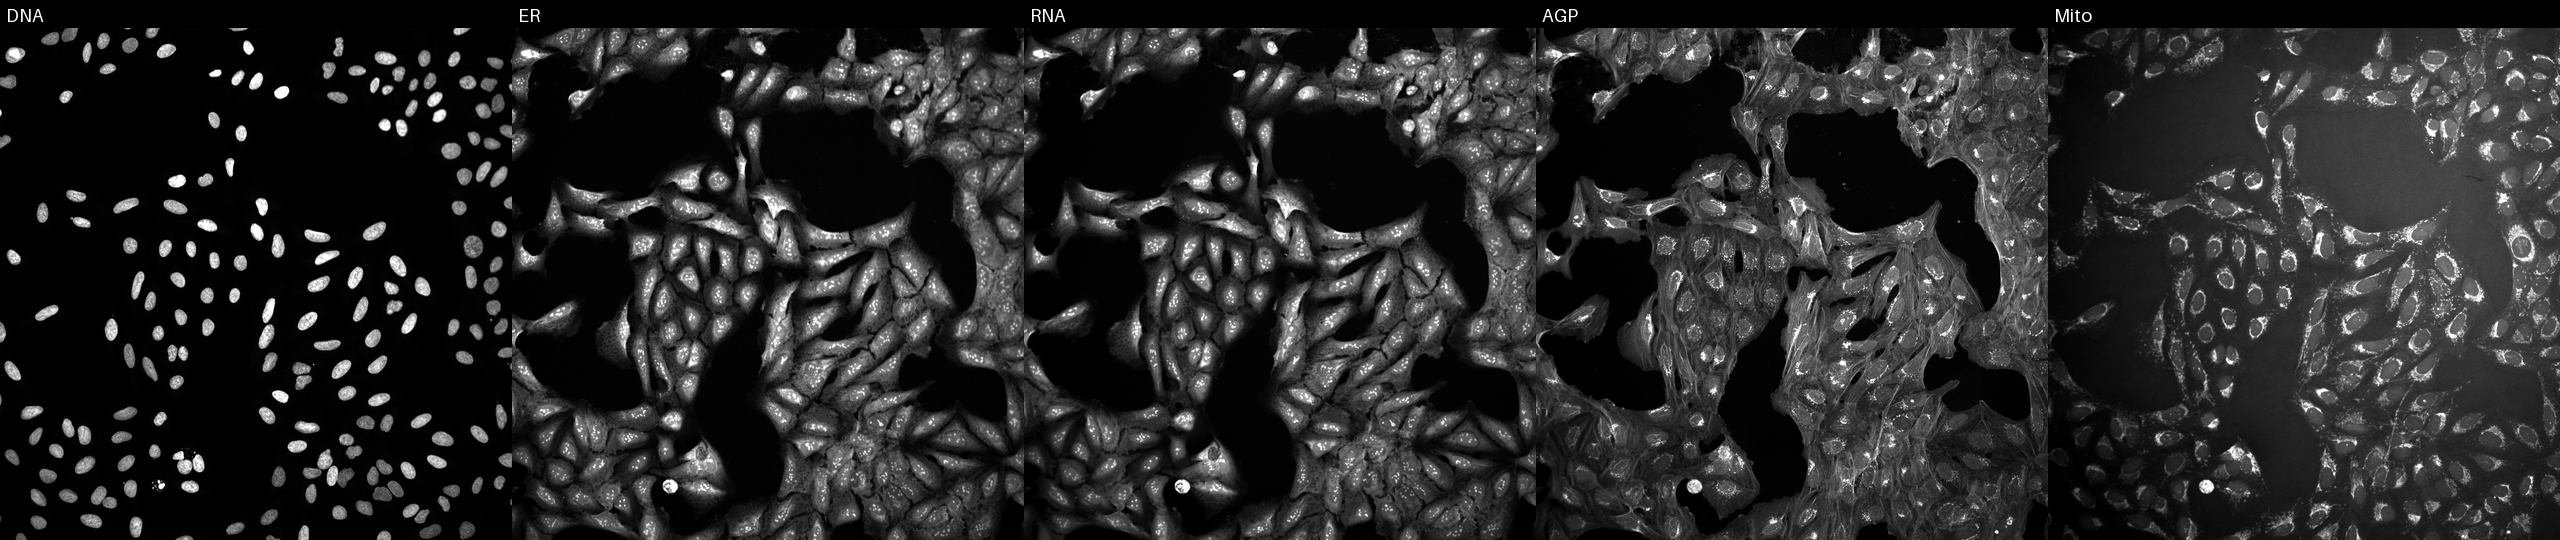
From left to right: Hoechst 33342, concanavalin A, SYTO 14, phalloidin and WGA, MitoTracker. U2OS osteosarcoma cells perturbed with a small-molecule compound (InChIKey YRWFSAARPWLTIV-UHFFFAOYSA-N) [SMILES: O=C(C1CCCC1)N1CC(c2cccc(F)c2F)C2C1C1CCN2CC1] (JUMP id JCP2022_110438). Cell Painting assay, JUMP-CP dataset. Source 10, plate Dest210531-152149, well C20.